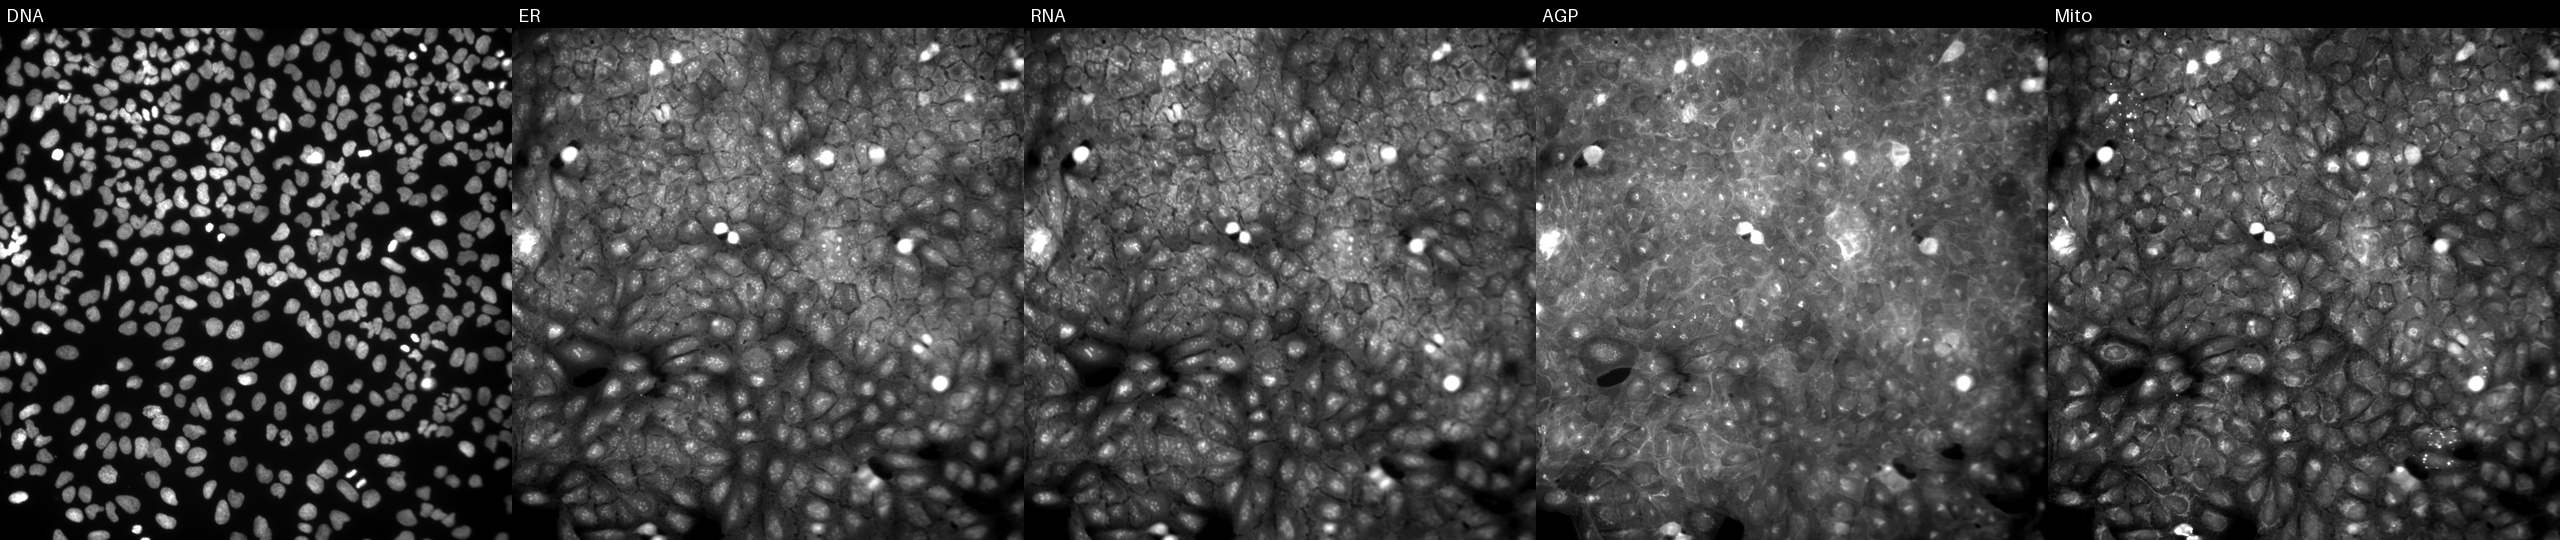
High-content fluorescence microscopy (Cell Painting). Cell line: U2OS. Perturbation: exposed to a small-molecule compound (InChIKey NNYFLTQFKZCZGJ-UHFFFAOYSA-N) (JUMP id JCP2022_060239). Panels show, left to right, Hoechst 33342, concanavalin A, SYTO 14, phalloidin and WGA, MitoTracker. Source 9, plate GR00003381, well Q41.